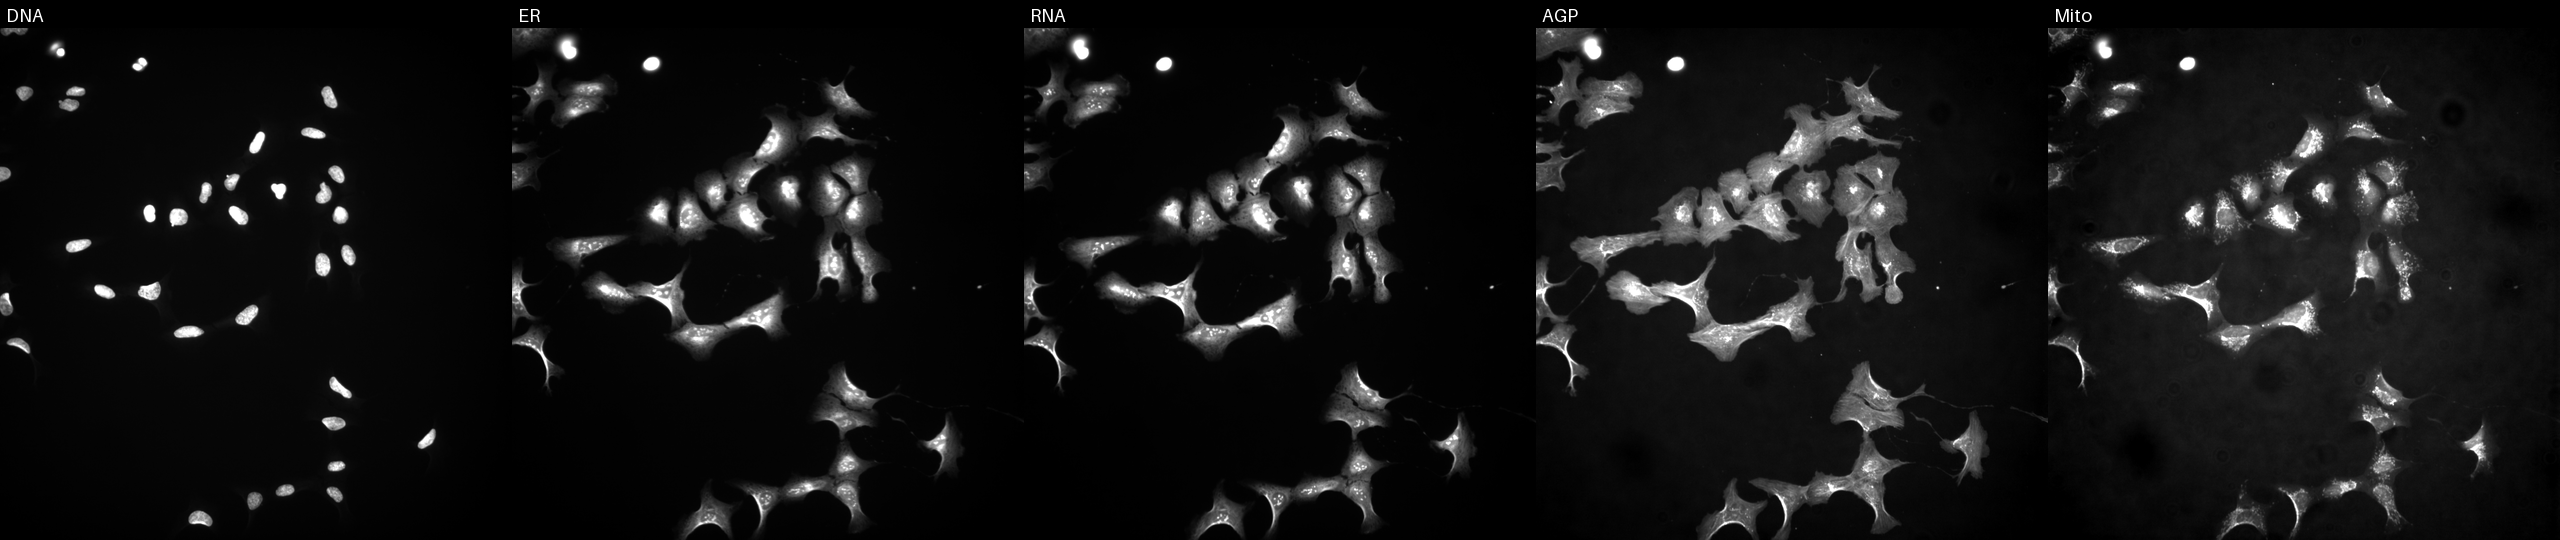
Five-channel Cell Painting image of U2OS cells with MTHFD2 overexpressed (ORF) (JUMP id JCP2022_910770). Channels (left→right): DNA (nuclei); ER (endoplasmic reticulum); RNA (nucleoli and cytoplasmic RNA); AGP (actin cytoskeleton, Golgi, and plasma membrane); Mito (mitochondria).